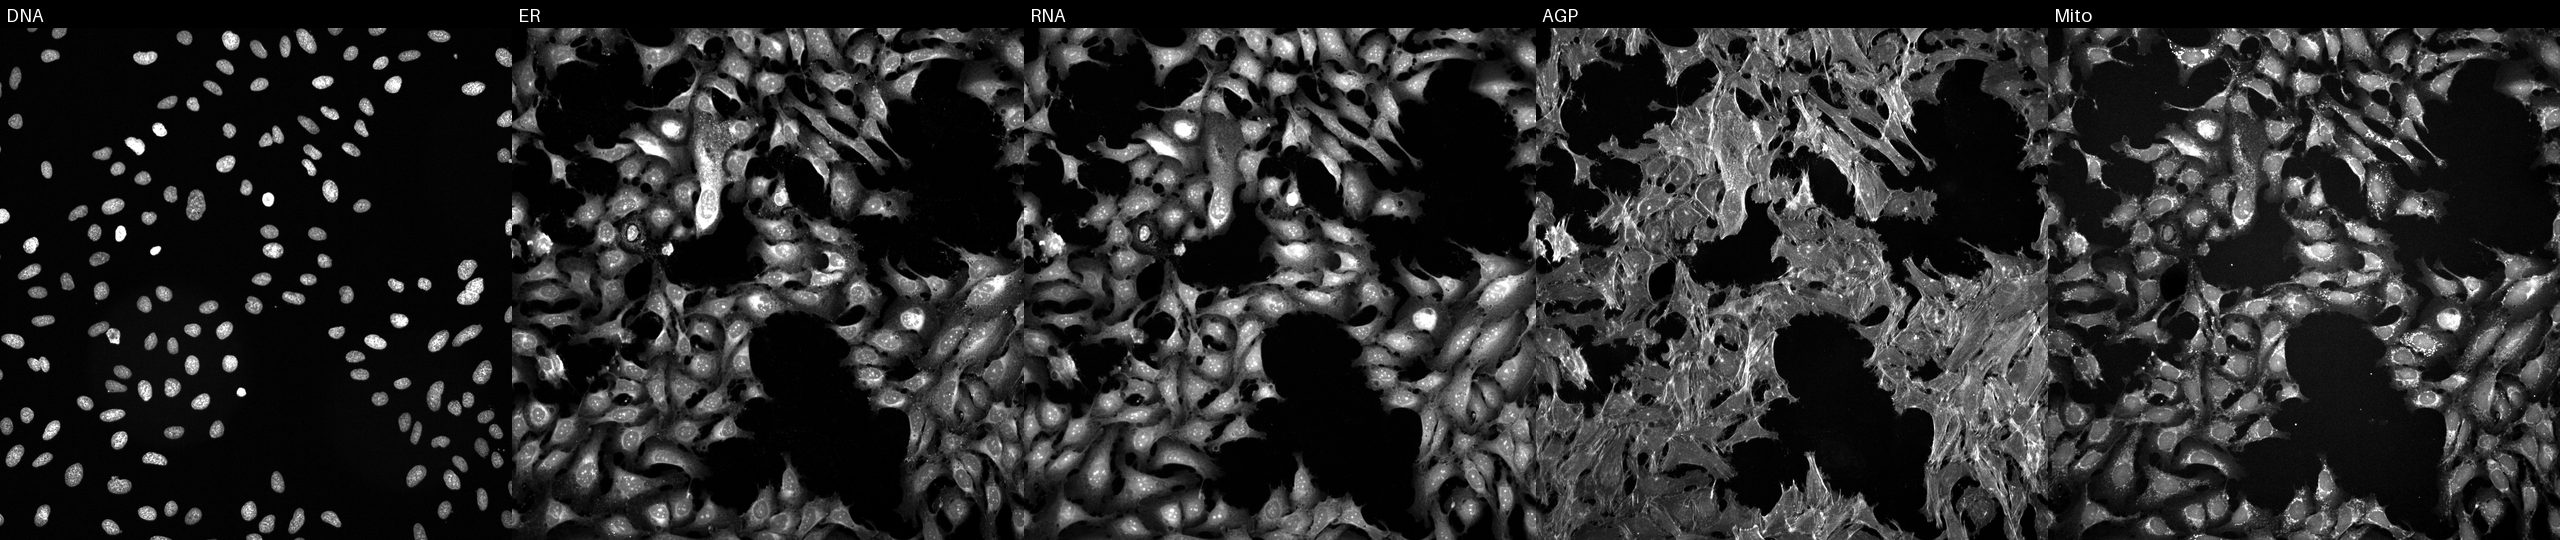
JUMP Cell Painting — TARGET2 plate. U2OS cells exposed to the positive-control compound FK-866 (JUMP id JCP2022_046054). Panels show, left to right, DNA, ER, RNA, AGP, and Mito.